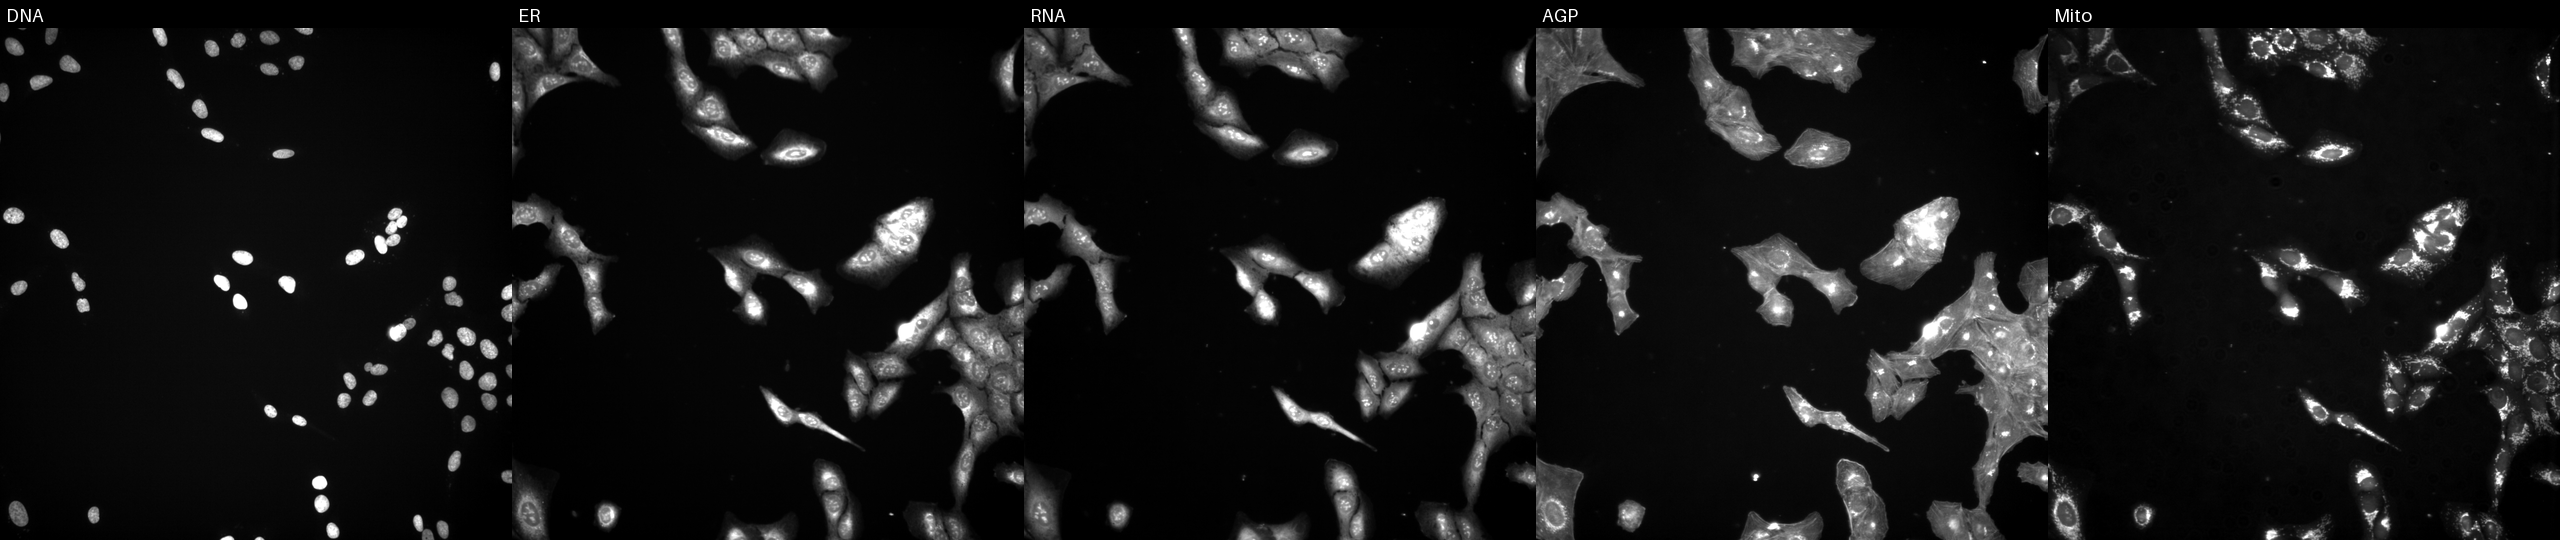
Channels (left→right): DNA (nuclei); ER (endoplasmic reticulum); RNA (nucleoli and cytoplasmic RNA); AGP (actin cytoskeleton, Golgi, and plasma membrane); Mito (mitochondria). U2OS osteosarcoma cells perturbed with a small-molecule compound (InChIKey RUAGJOMEYWPGIW-UHFFFAOYSA-N) (JUMP id JCP2022_080729). Cell Painting assay, JUMP-CP dataset. Source 3, plate BR5867a3, well O11.